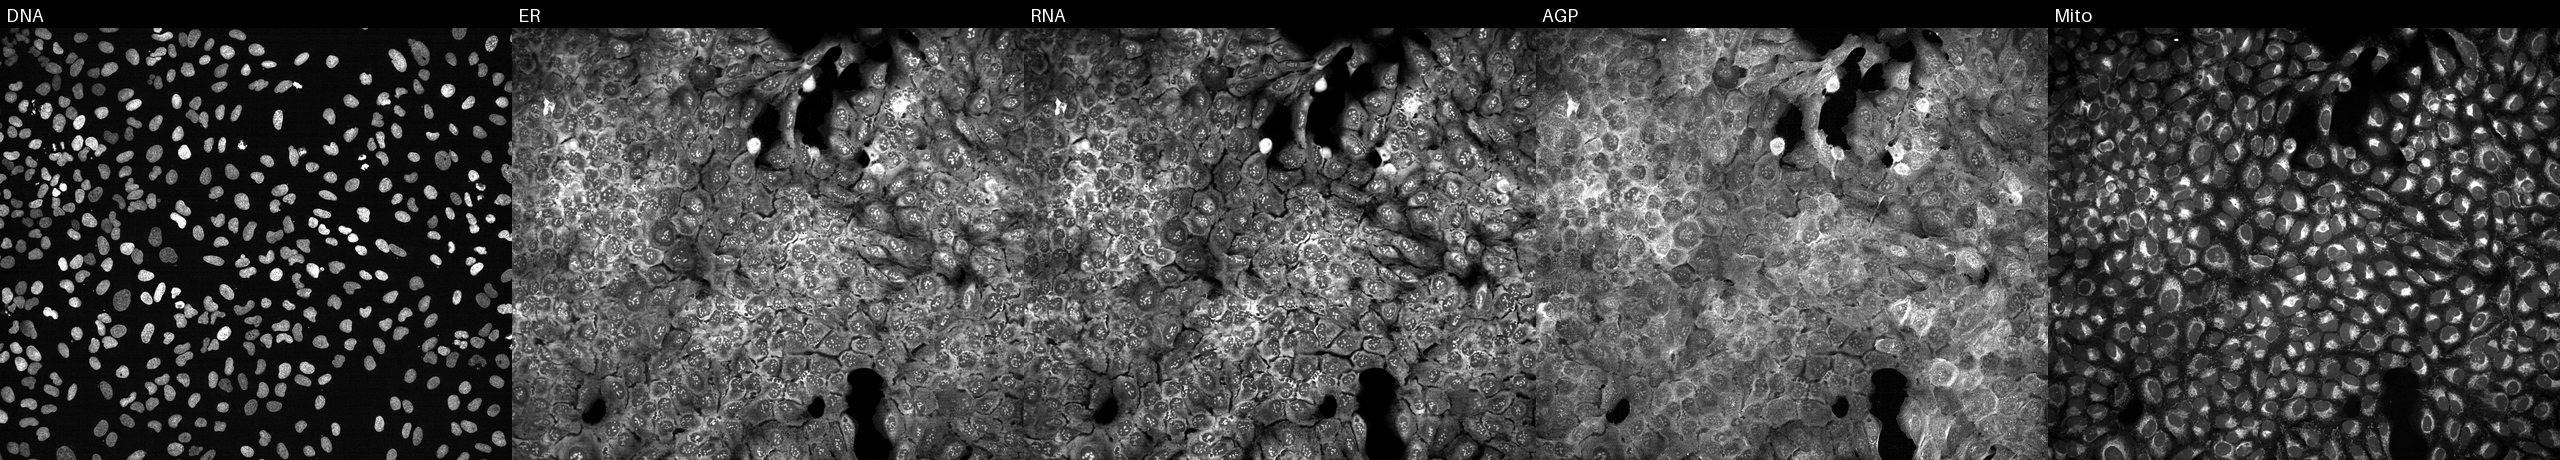
JUMP Cell Painting — CRISPR plate. U2OS cells CRISPR-edited to disrupt MS4A8 (JUMP id JCP2022_804281). The five panels, left to right, show DNA (nuclei); ER (endoplasmic reticulum); RNA (nucleoli and cytoplasmic RNA); AGP (actin cytoskeleton, Golgi, and plasma membrane); Mito (mitochondria). Source 13, plate CP-CC9-R3-02, well P21.